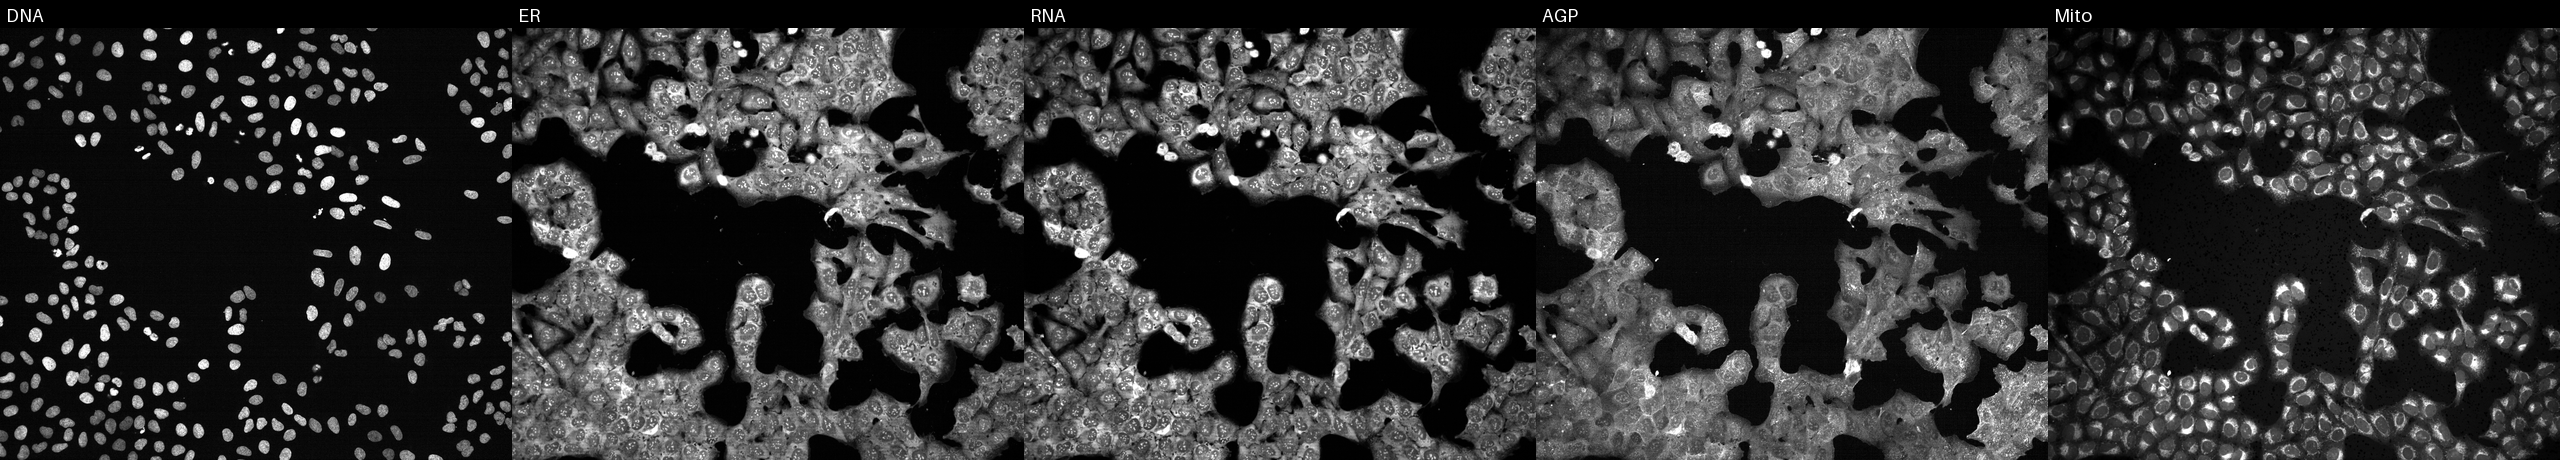
JUMP Cell Painting — CRISPR plate. U2OS cells exposed to the positive-control compound NVS-PAK1-1 (JUMP id JCP2022_064022). The five panels, left to right, show Hoechst 33342, concanavalin A, SYTO 14, phalloidin and WGA, MitoTracker.